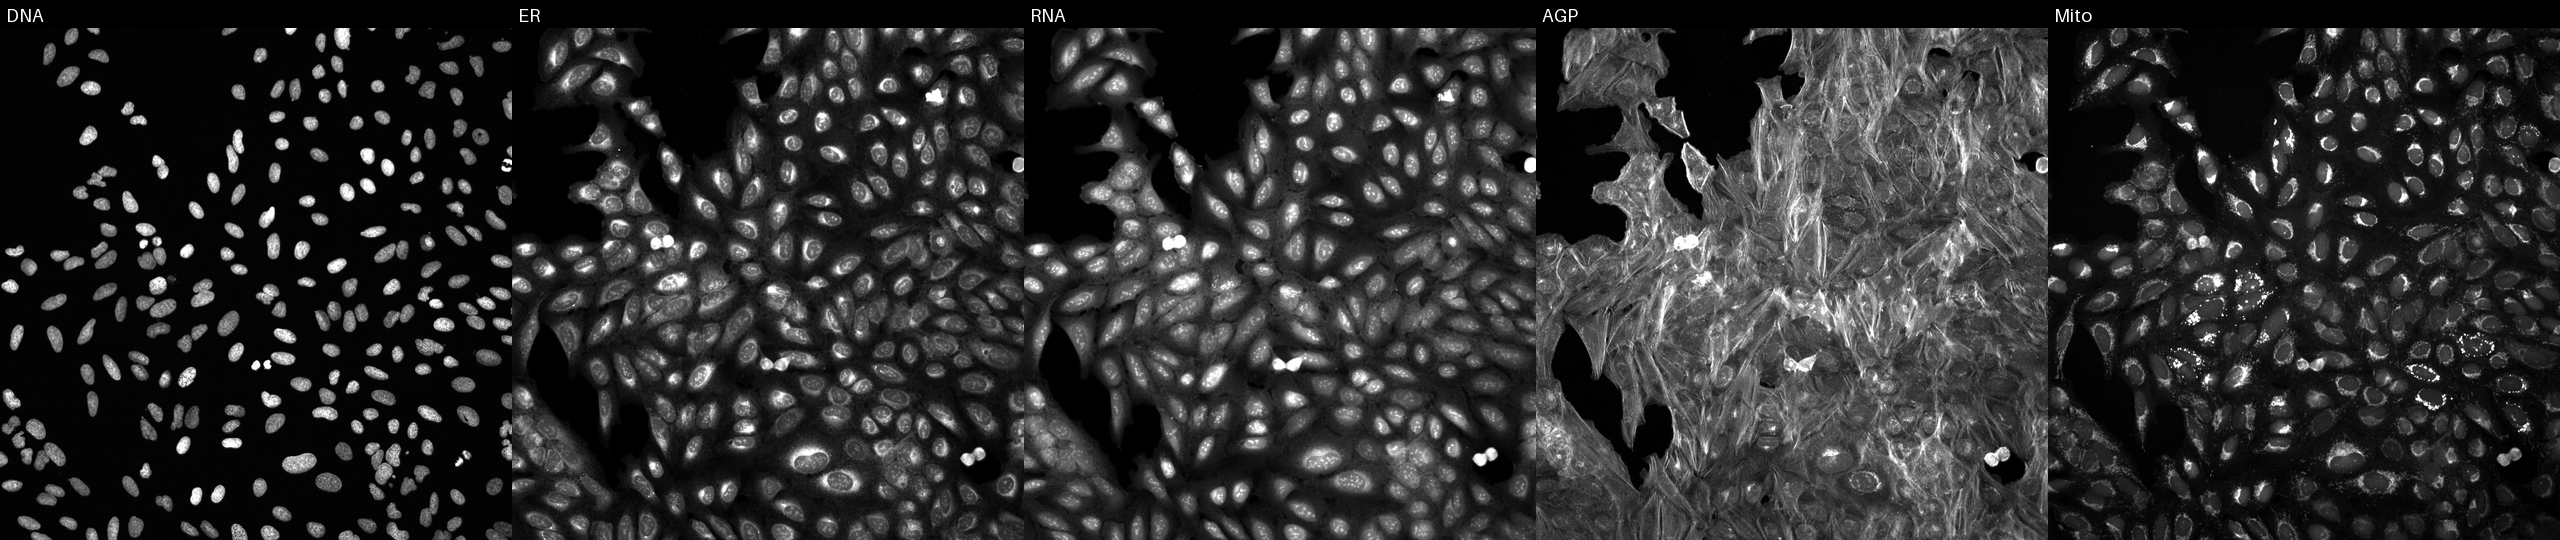
High-content fluorescence microscopy (Cell Painting). Cell line: U2OS. Perturbation: exposed to a small-molecule compound (JUMP id JCP2022_027782). The five panels, left to right, show DNA (nuclei); ER (endoplasmic reticulum); RNA (nucleoli and cytoplasmic RNA); AGP (actin cytoskeleton, Golgi, and plasma membrane); Mito (mitochondria).